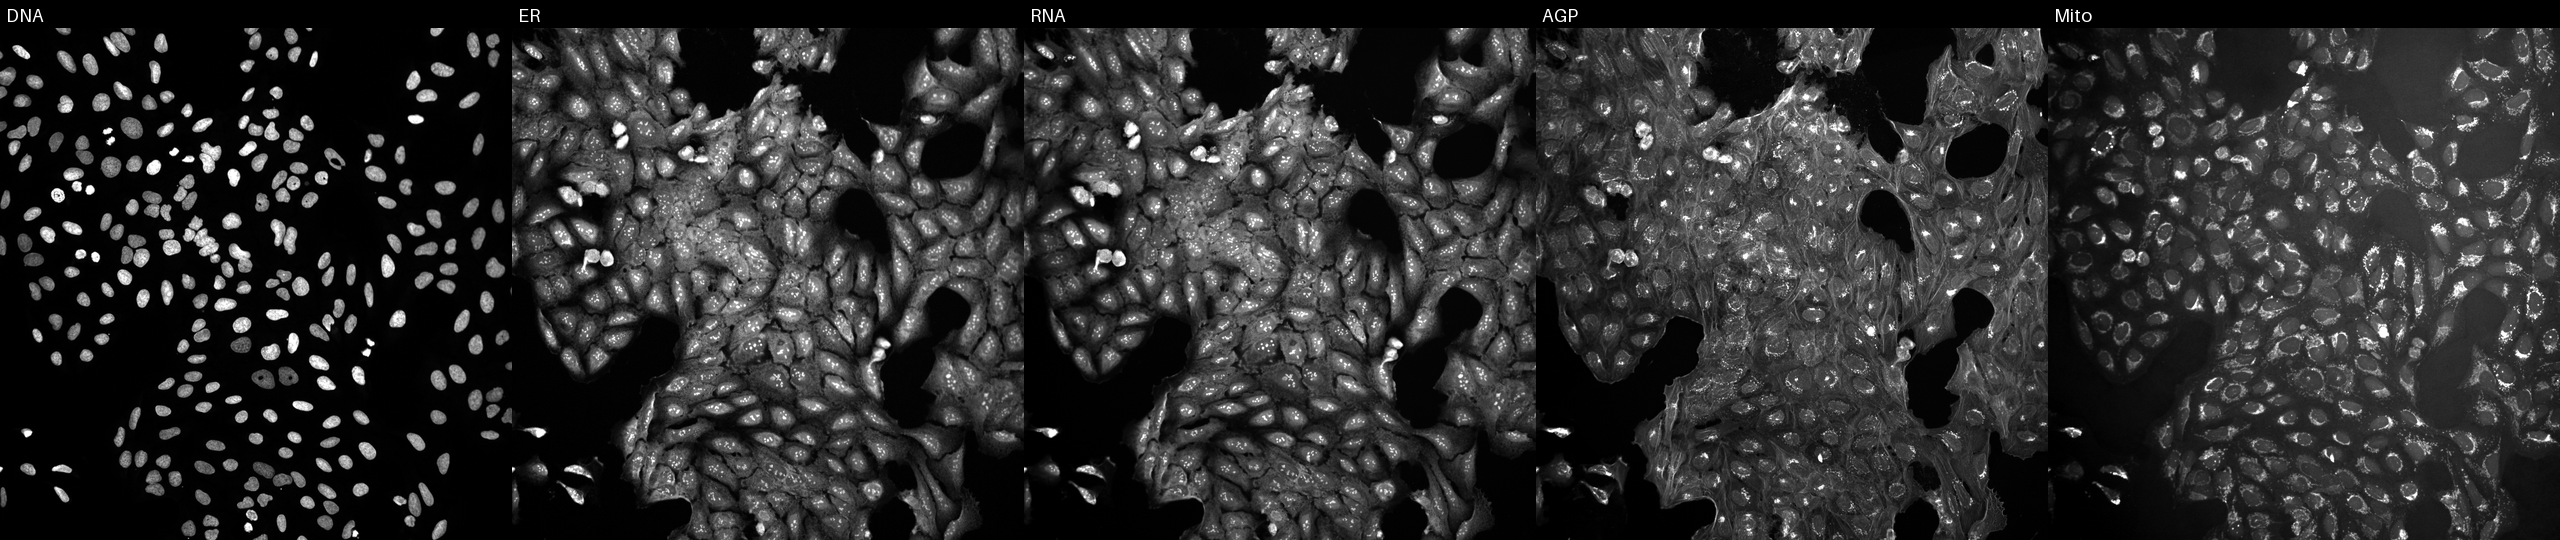
Channels (left→right): Hoechst 33342, concanavalin A, SYTO 14, phalloidin and WGA, MitoTracker. U2OS osteosarcoma cells treated with a small-molecule compound (InChIKey FKPGFSVPKJLEQP-UHFFFAOYSA-N) [SMILES: O=C(Cn1nnc2ccccc21)NC1CCCN(c2ccccn2)C1] (JUMP id JCP2022_021251). Cell Painting assay, JUMP-CP dataset.